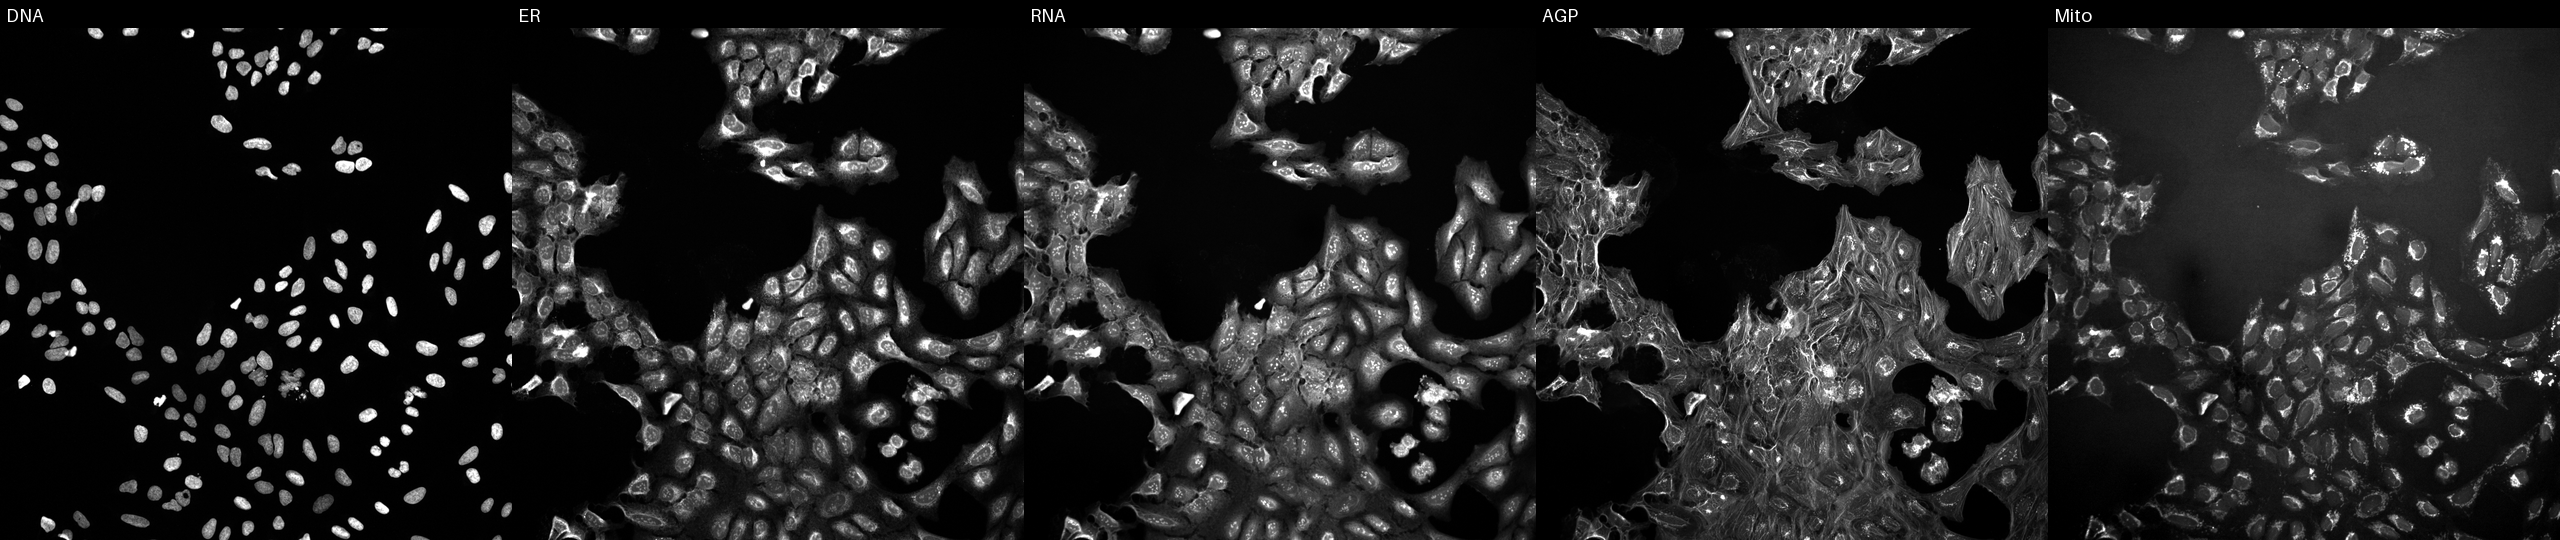
U2OS cells, Cell Painting assay, exposed to DMSO alone as a negative control. Channels (left→right): DNA (nuclei); ER (endoplasmic reticulum); RNA (nucleoli and cytoplasmic RNA); AGP (actin cytoskeleton, Golgi, and plasma membrane); Mito (mitochondria). Each panel is percentile-stretched 16-bit fluorescence. Source 10, plate Dest210531-152324, well I02.